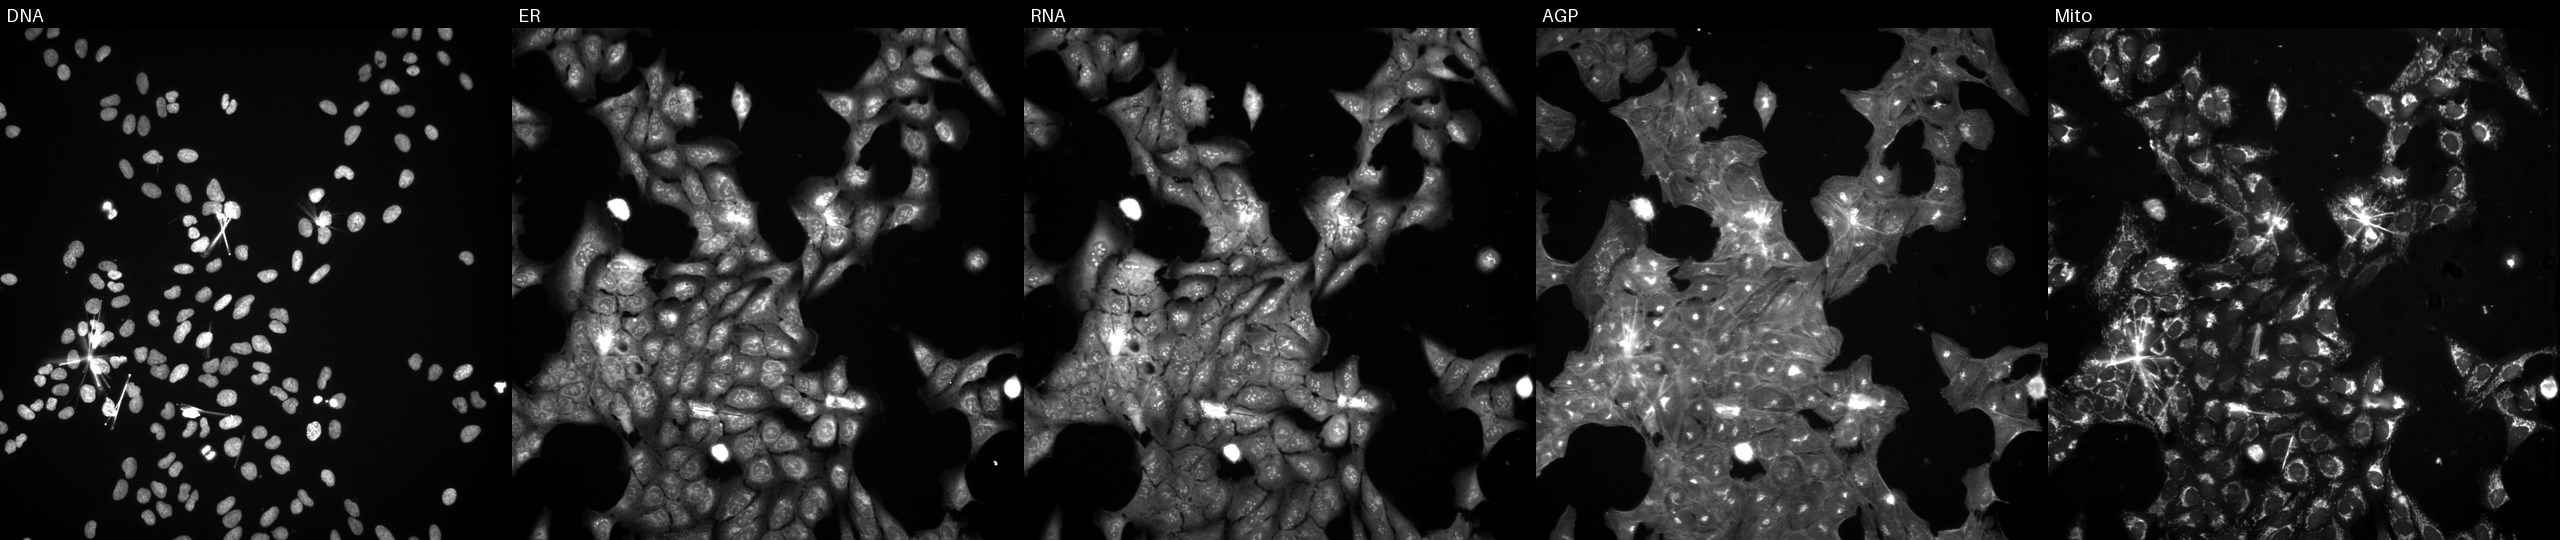
U2OS cells, Cell Painting assay, treated with a small-molecule compound (InChIKey YJJNAVPPFWQROA-UHFFFAOYSA-N) (JUMP id JCP2022_108839). Panels show, left to right, DNA (nuclei); ER (endoplasmic reticulum); RNA (nucleoli and cytoplasmic RNA); AGP (actin cytoskeleton, Golgi, and plasma membrane); Mito (mitochondria). Each panel is percentile-stretched 16-bit fluorescence. Source 3, plate BR5867b3, well N12.